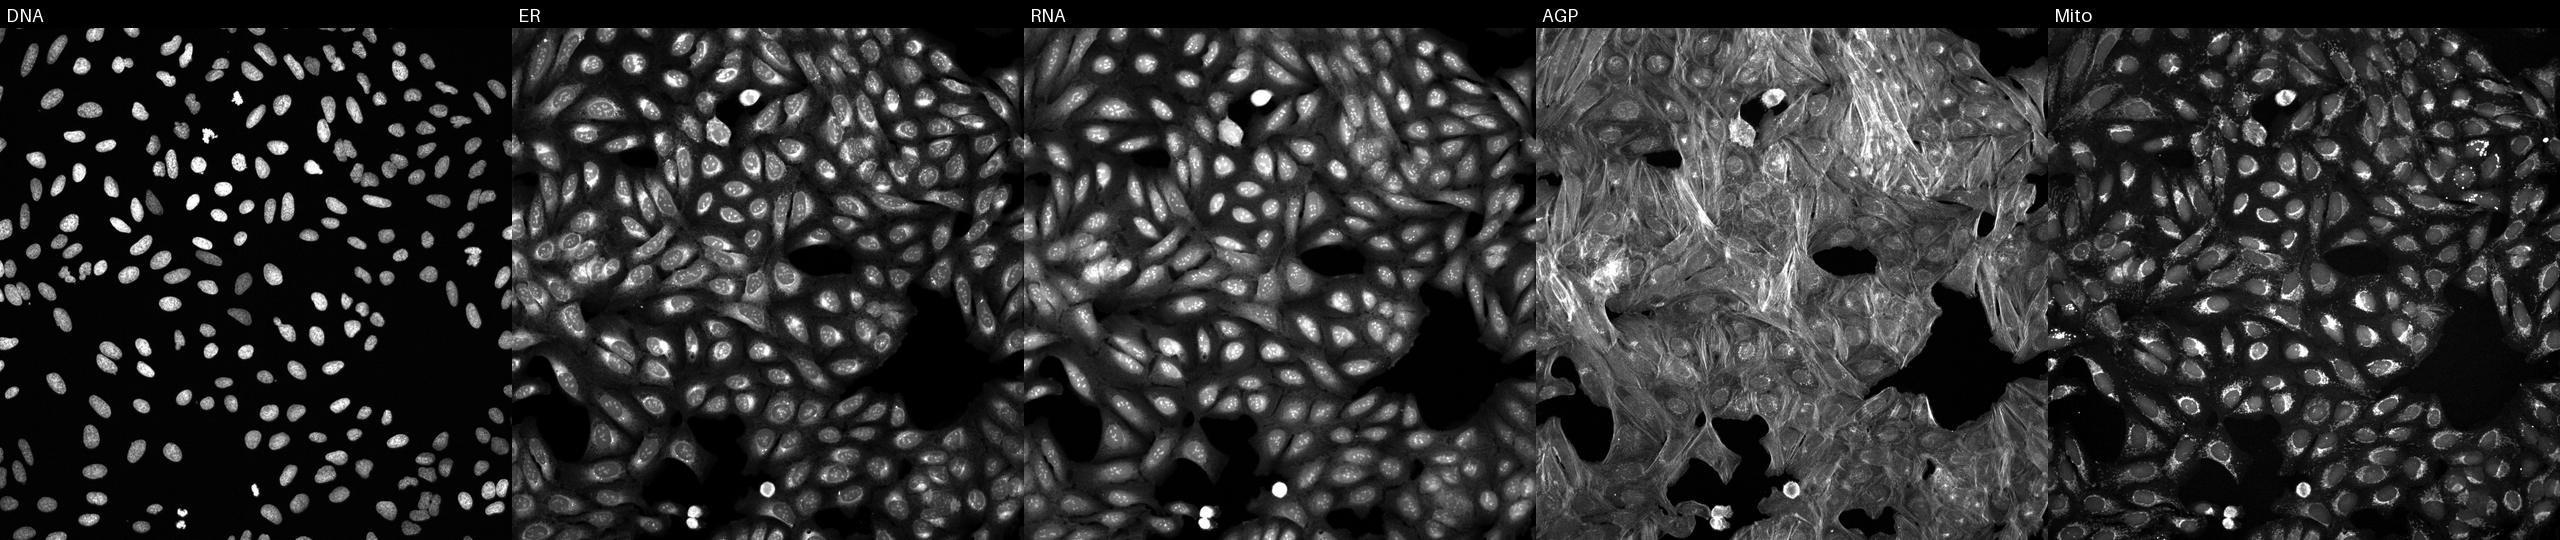
High-content fluorescence microscopy (Cell Painting). Cell line: U2OS. Perturbation: perturbed with a small-molecule compound (InChIKey ZNHSRRXMLTUGEW-UHFFFAOYSA-N). Channels (left→right): DNA (nuclei); ER (endoplasmic reticulum); RNA (nucleoli and cytoplasmic RNA); AGP (actin cytoskeleton, Golgi, and plasma membrane); Mito (mitochondria). Source 6, plate 110000293083, well O15.